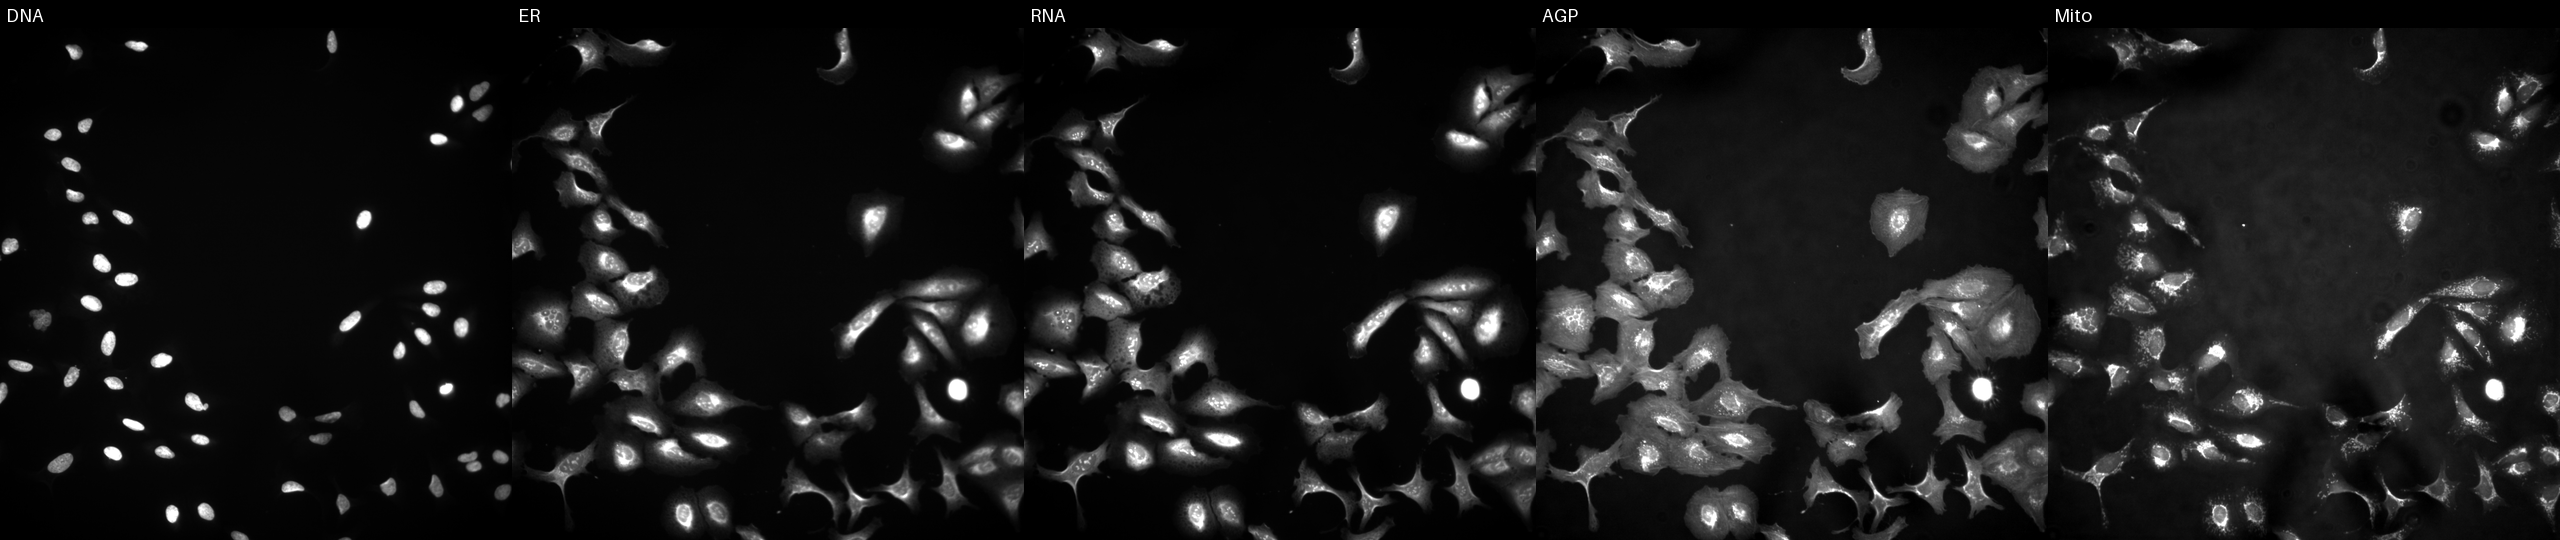
High-content fluorescence microscopy (Cell Painting). Cell line: U2OS. Perturbation: transduced with an ORF construct for GMNN (JUMP id JCP2022_902990). The five panels, left to right, show DNA, ER, RNA, AGP, and Mito.